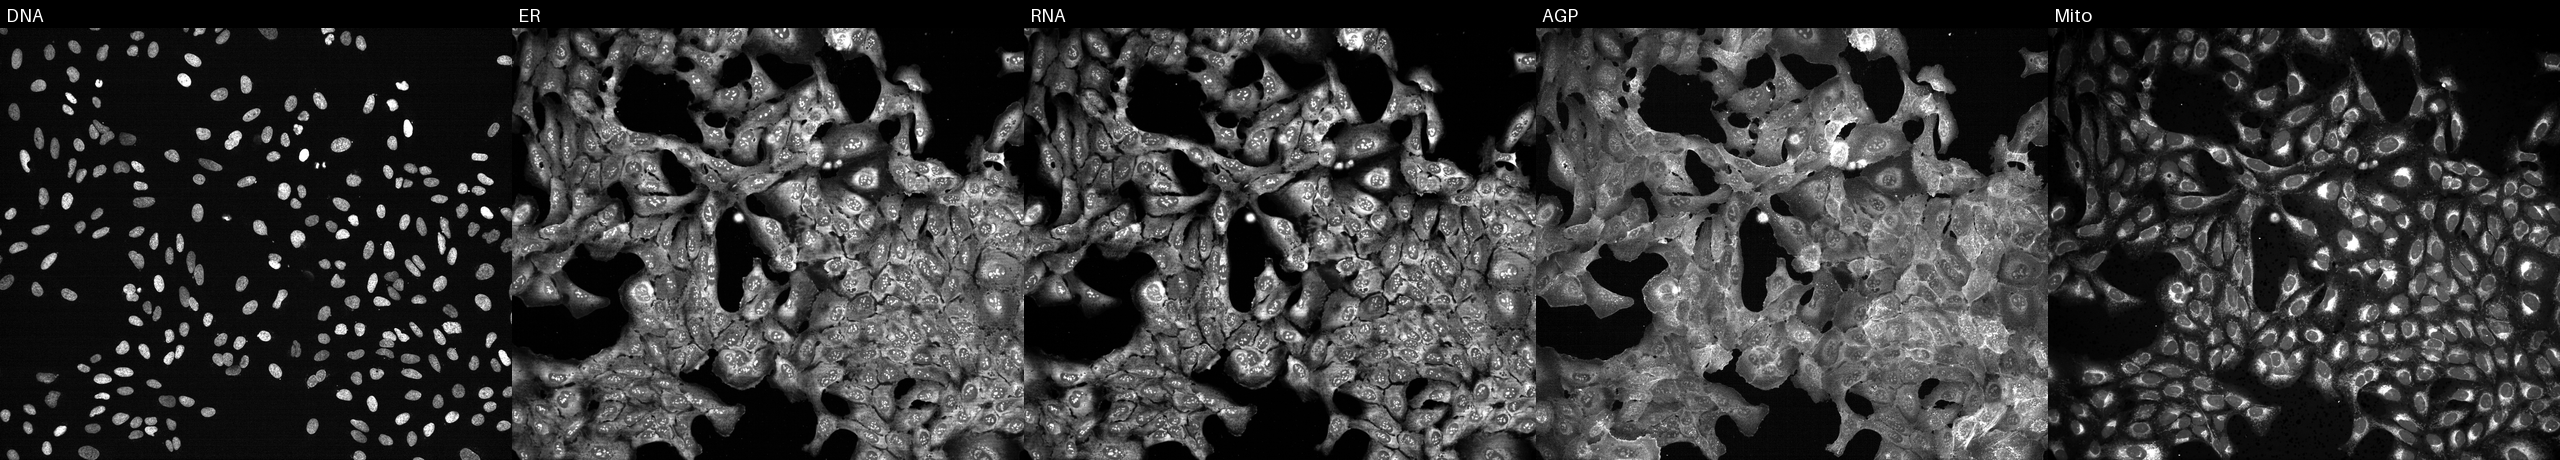
High-content fluorescence microscopy (Cell Painting). Cell line: U2OS. Perturbation: following CRISPR knockout of CPS1 (JUMP id JCP2022_801483). Channels (left→right): Hoechst 33342, concanavalin A, SYTO 14, phalloidin and WGA, MitoTracker. Source 13, plate CP-CC9-R2-02, well C14.